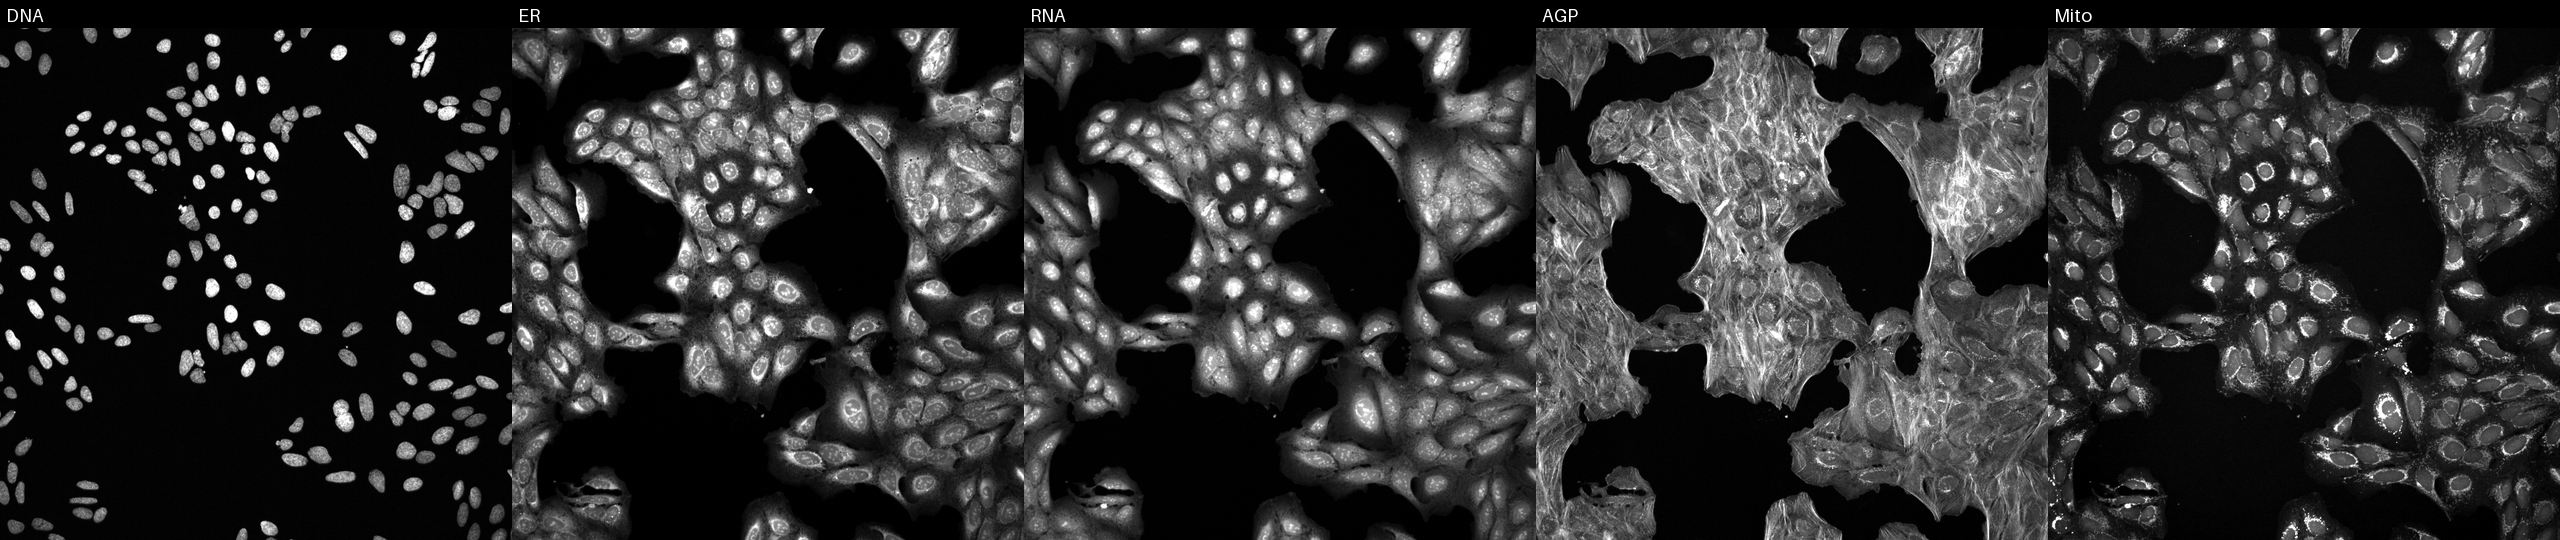
Five-channel Cell Painting image of U2OS cells treated with a small-molecule compound [SMILES: NC(=O)N1CCC(CC(=O)N2CCC(C3c4ncc(Br)cc4CCc4cc(Cl)cc(Br)c43)CC2)CC1]. Panels show, left to right, DNA (nuclei); ER (endoplasmic reticulum); RNA (nucleoli and cytoplasmic RNA); AGP (actin cytoskeleton, Golgi, and plasma membrane); Mito (mitochondria). Source 6, plate 110000294901, well N08.